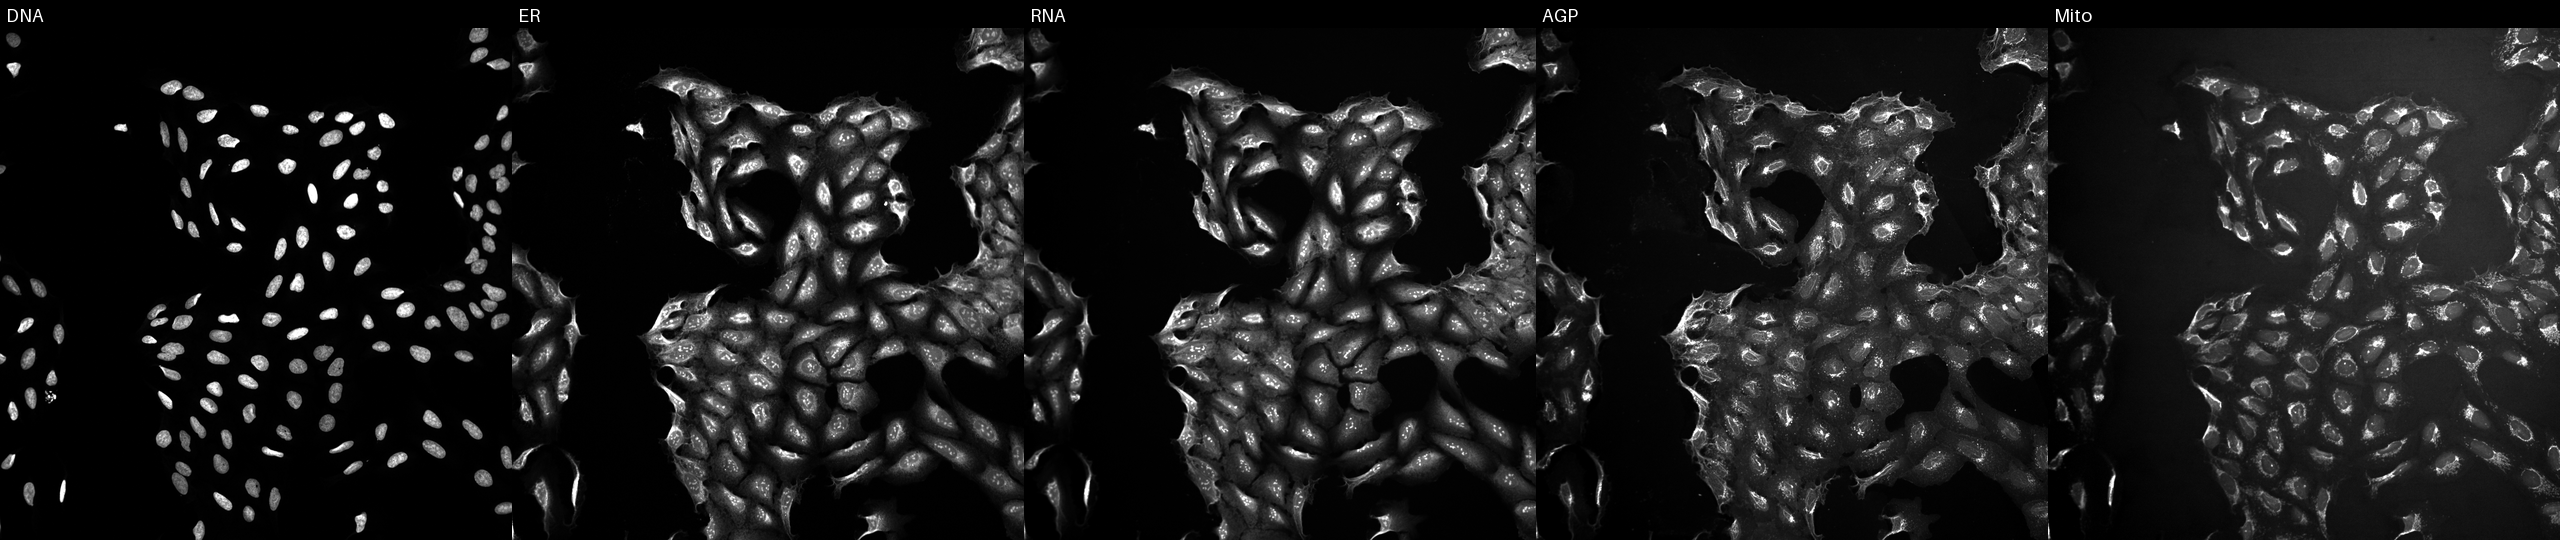
U2OS cells, Cell Painting assay, exposed to a small-molecule compound (JUMP id JCP2022_060040). Channels (left→right): Hoechst 33342, concanavalin A, SYTO 14, phalloidin and WGA, MitoTracker. Each panel is percentile-stretched 16-bit fluorescence.